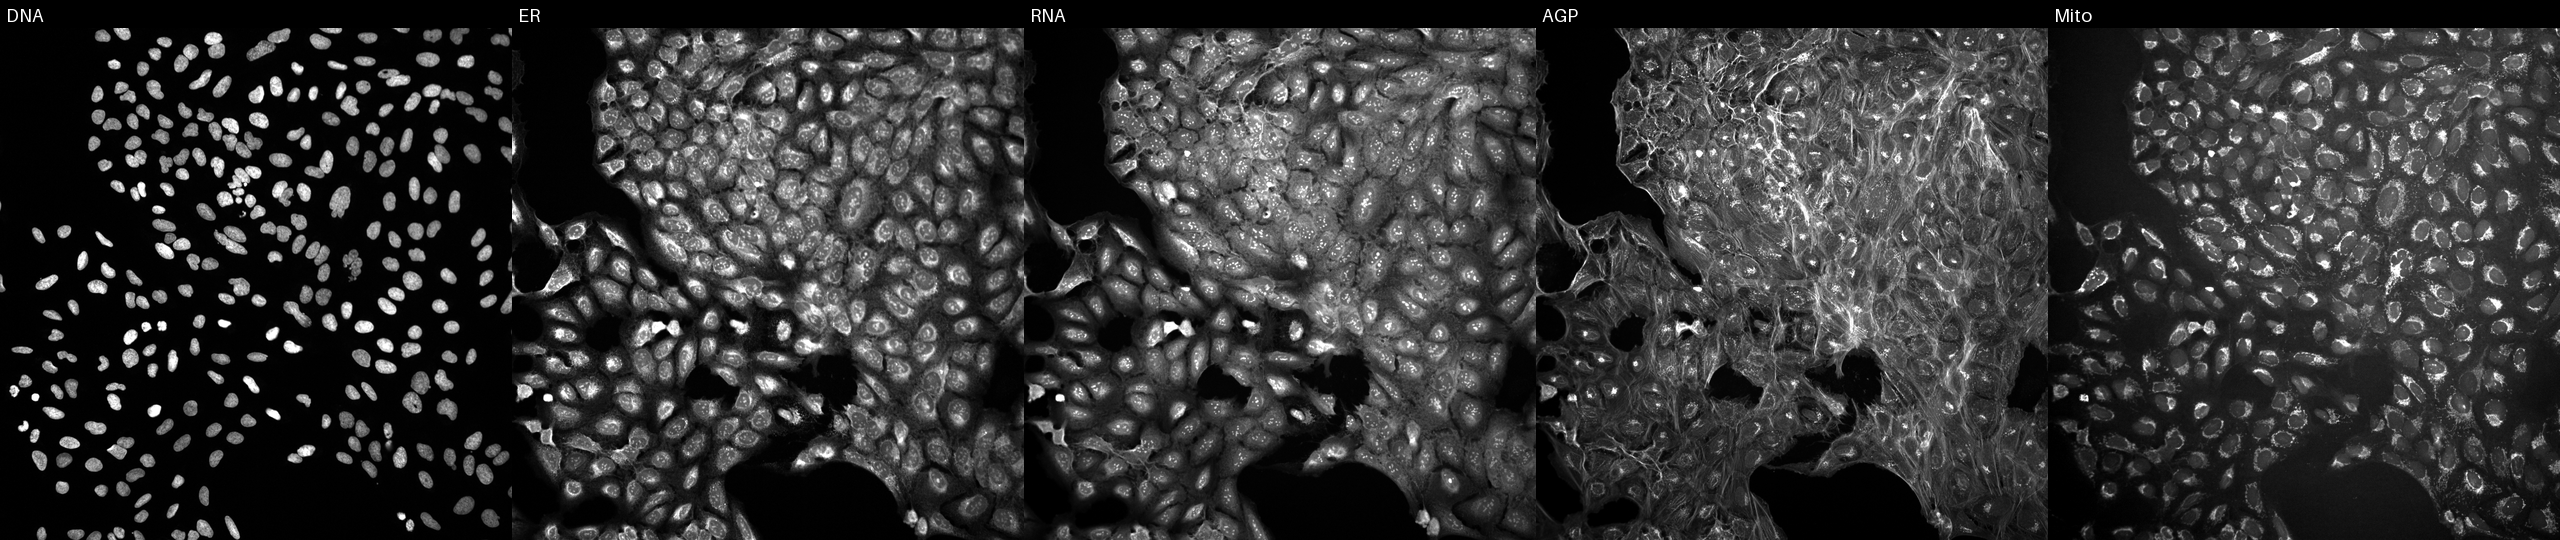
This image strip shows the five Cell Painting channels for a single field of U2OS cells in an empty control well (no perturbation) (JUMP id JCP2022_999999). Channels (left→right): DNA (nuclei); ER (endoplasmic reticulum); RNA (nucleoli and cytoplasmic RNA); AGP (actin cytoskeleton, Golgi, and plasma membrane); Mito (mitochondria). Source 10, plate Dest210531-152324, well G11.